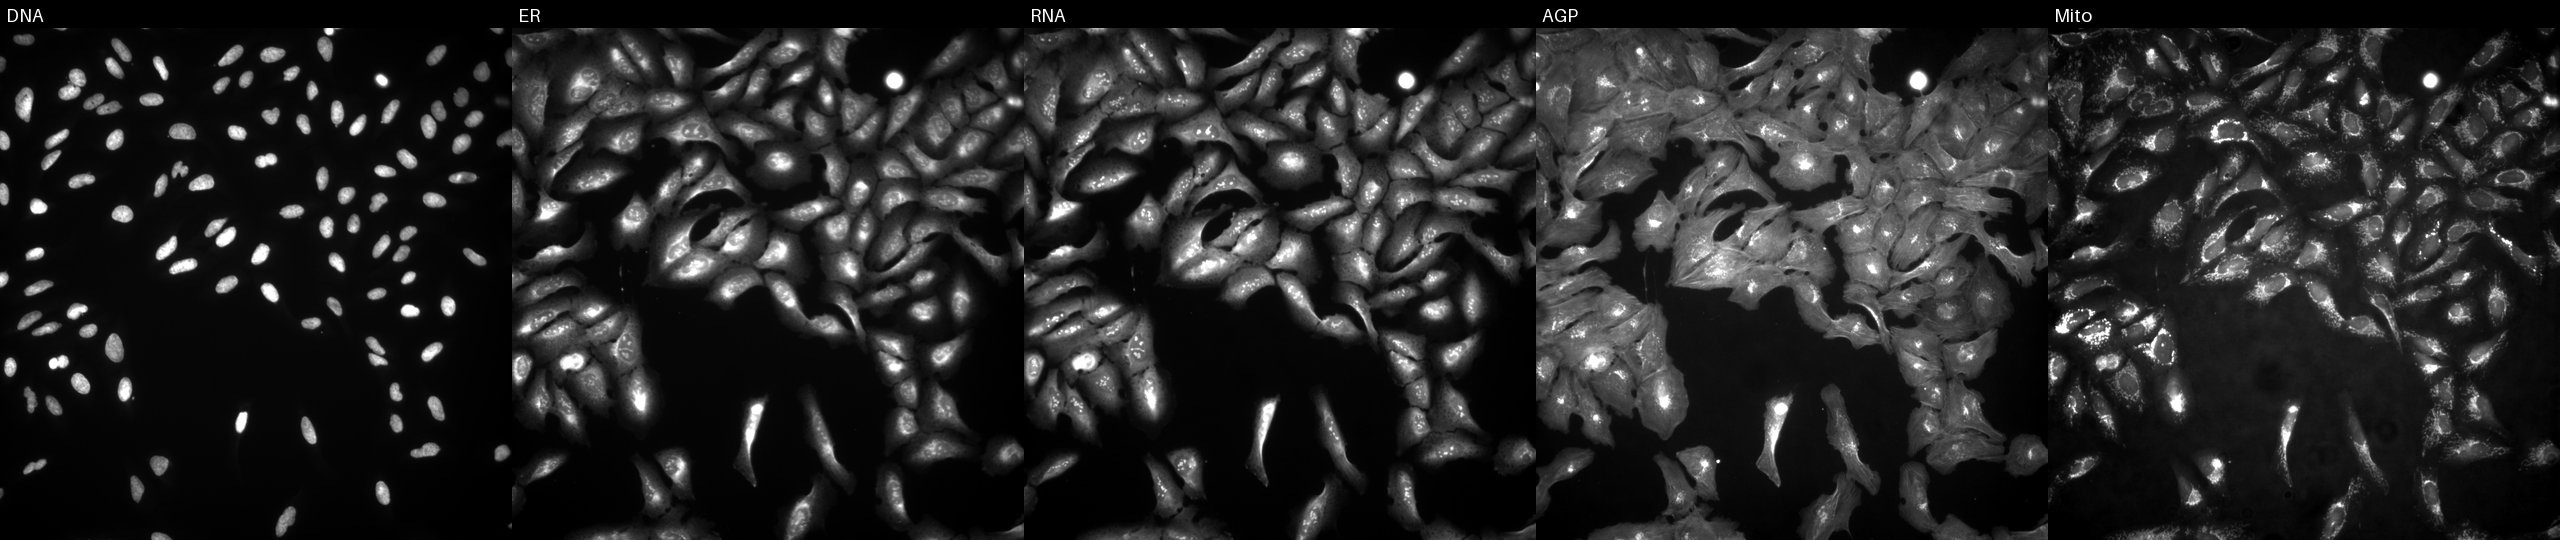
High-content fluorescence microscopy (Cell Painting). Cell line: U2OS. Perturbation: with CCNG2 overexpressed (ORF) (JUMP id JCP2022_909987). The five panels, left to right, show Hoechst 33342, concanavalin A, SYTO 14, phalloidin and WGA, MitoTracker. Source 4, plate BR00123509, well D20.